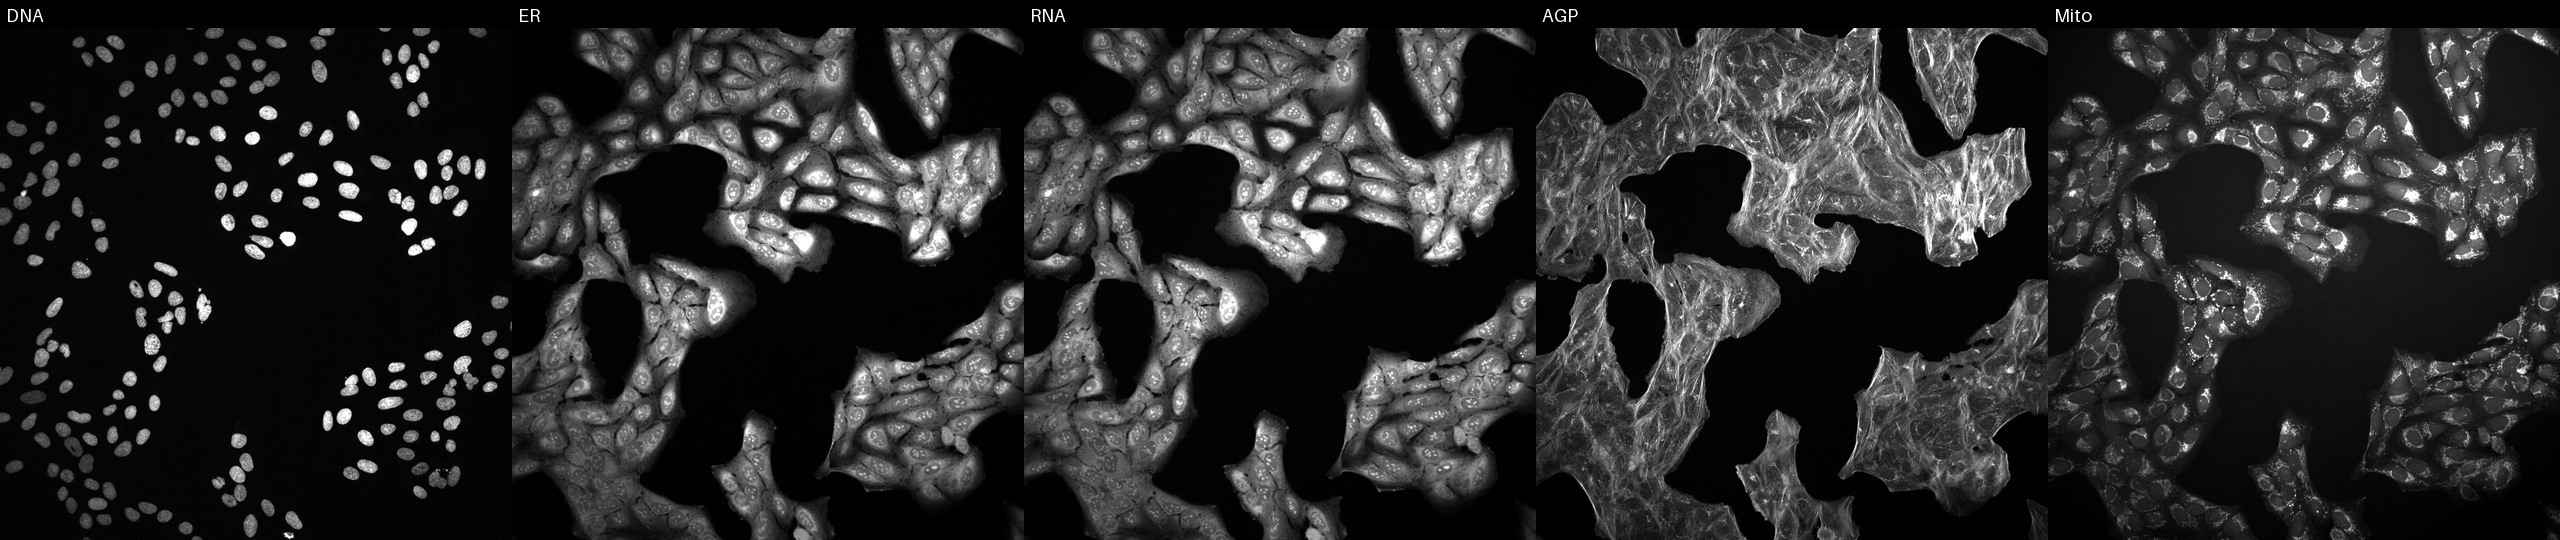
U2OS cells, Cell Painting assay, treated with a small-molecule compound (InChIKey ICDMLAQPOAVWNH-UHFFFAOYSA-N) [SMILES: CCCCCCCCC=CCCCCCCCC(=O)NC(CO)Cc1ccc(O)cc1]. The five panels, left to right, show Hoechst 33342, concanavalin A, SYTO 14, phalloidin and WGA, MitoTracker. Each panel is percentile-stretched 16-bit fluorescence.